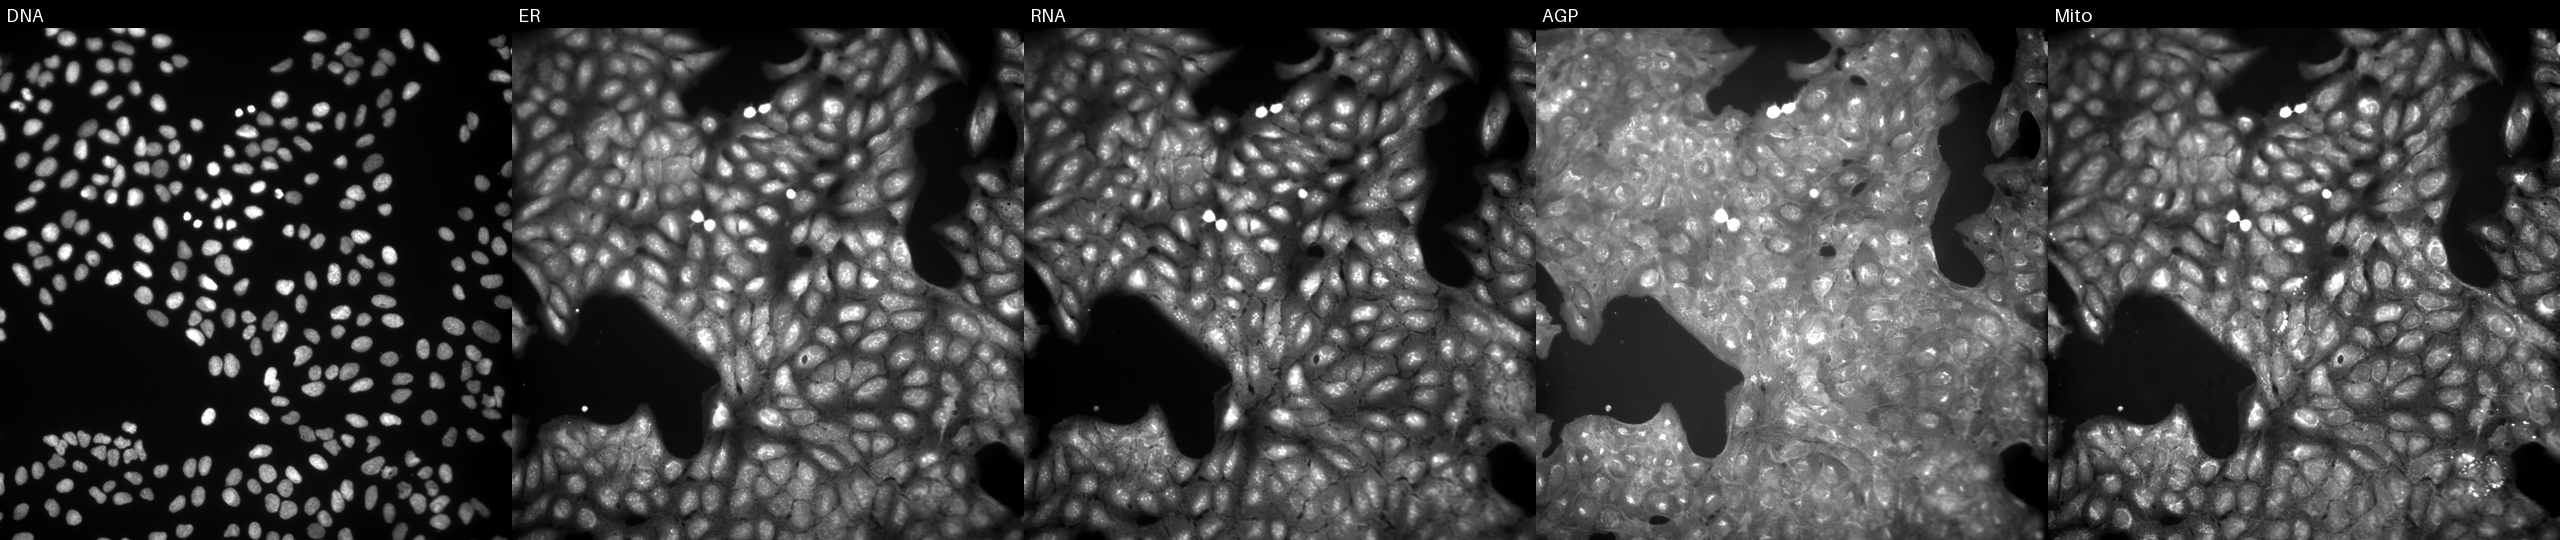
The five panels, left to right, show DNA, ER, RNA, AGP, and Mito. U2OS osteosarcoma cells exposed to a small-molecule compound. Cell Painting assay, JUMP-CP dataset. Source 9, plate GR00003382, well Z41.